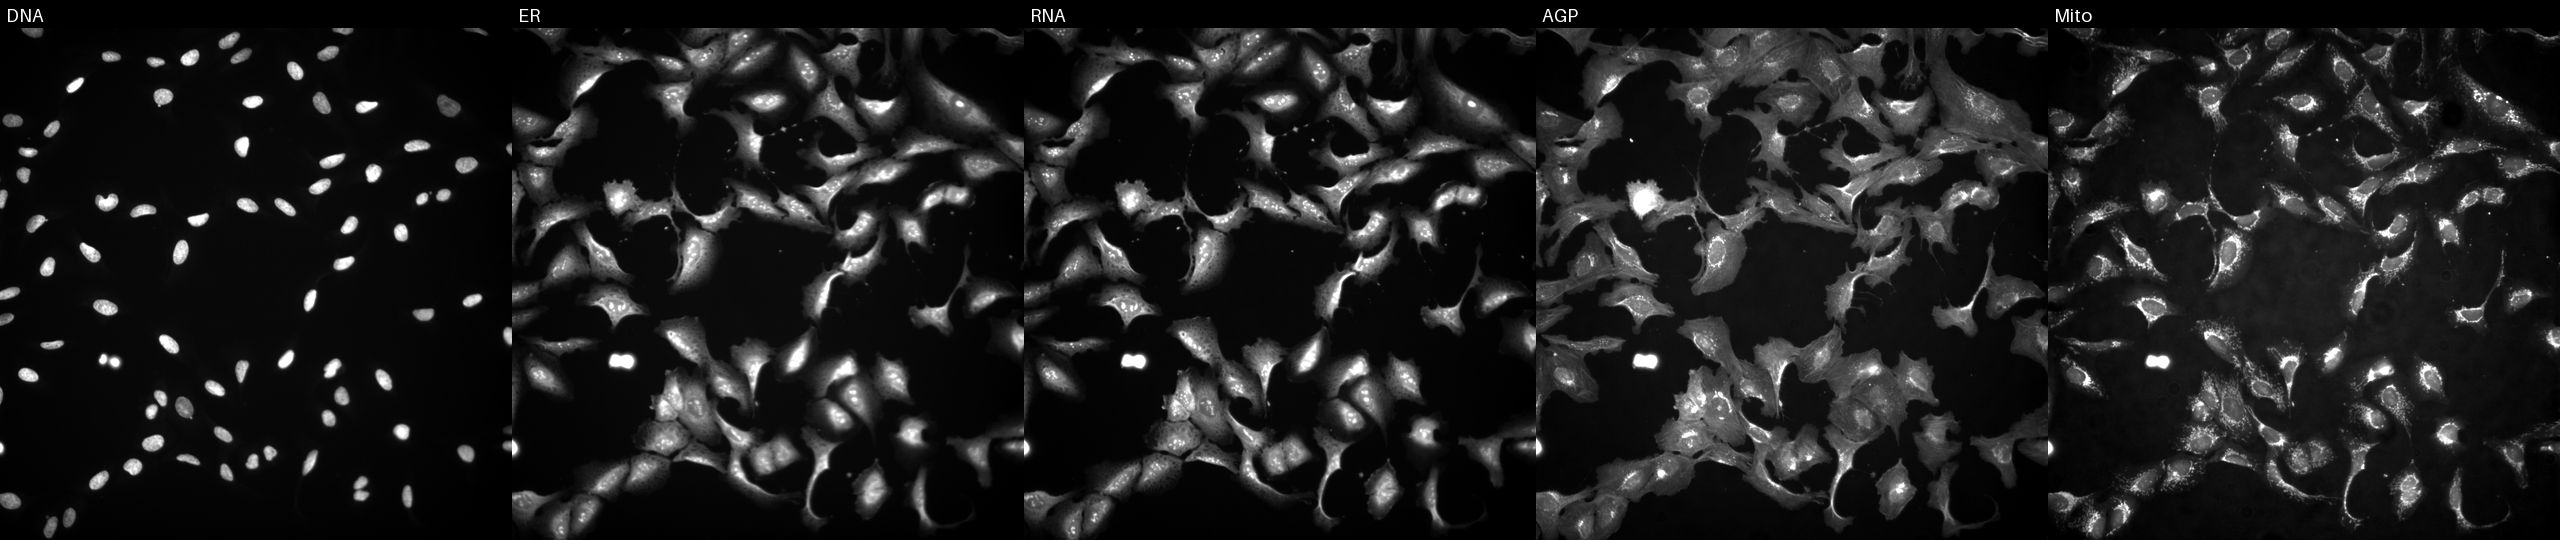
High-content fluorescence microscopy (Cell Painting). Cell line: U2OS. Perturbation: overexpressing HMG20B via ORF transduction (JUMP id JCP2022_914691). Channels (left→right): DNA (nuclei); ER (endoplasmic reticulum); RNA (nucleoli and cytoplasmic RNA); AGP (actin cytoskeleton, Golgi, and plasma membrane); Mito (mitochondria).